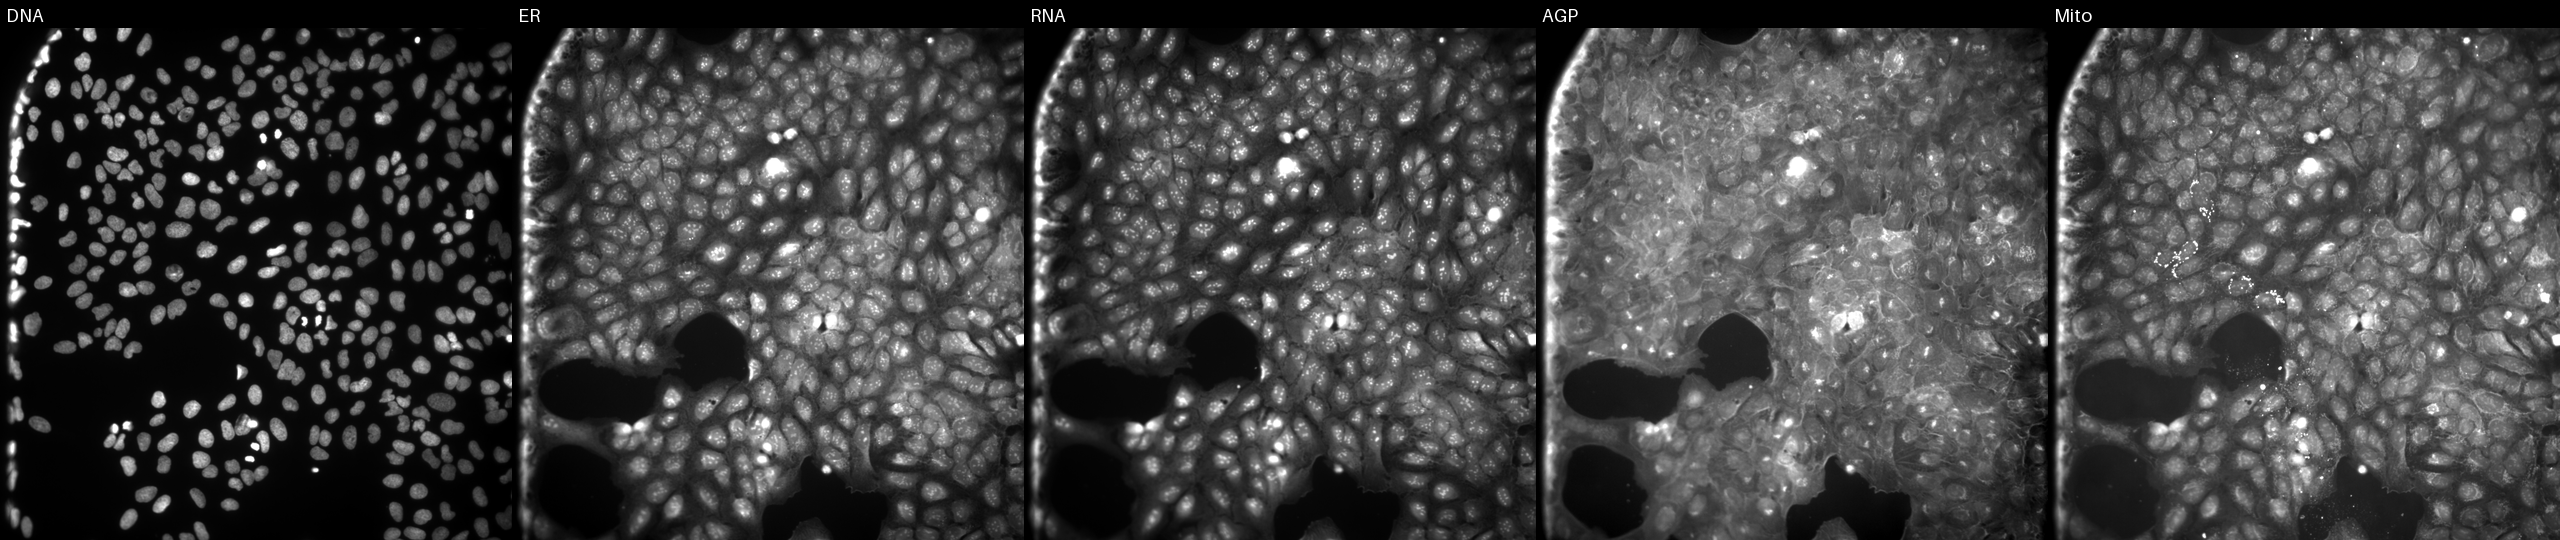
Panels show, left to right, Hoechst 33342, concanavalin A, SYTO 14, phalloidin and WGA, MitoTracker. U2OS osteosarcoma cells exposed to a small-molecule compound (InChIKey IANULKJFHGLGOX-UHFFFAOYSA-N) [SMILES: COc1ccccc1C1SCCN1S(=O)(=O)c1cccc(C(F)(F)F)c1] (JUMP id JCP2022_033842). Cell Painting assay, JUMP-CP dataset.